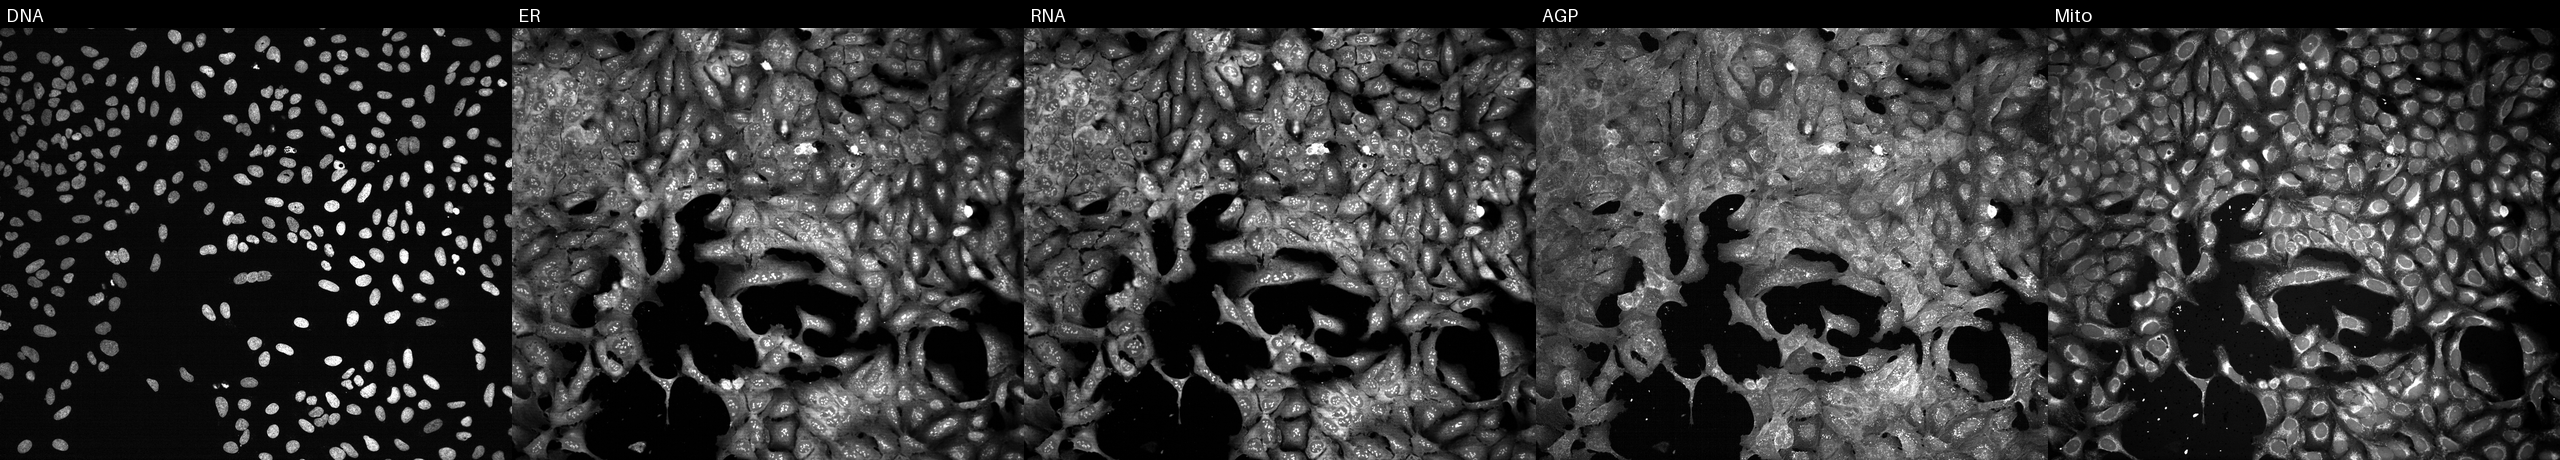
Channels (left→right): Hoechst 33342, concanavalin A, SYTO 14, phalloidin and WGA, MitoTracker. U2OS osteosarcoma cells CRISPR-edited to disrupt FABP3 (JUMP id JCP2022_802247). Cell Painting assay, JUMP-CP dataset.